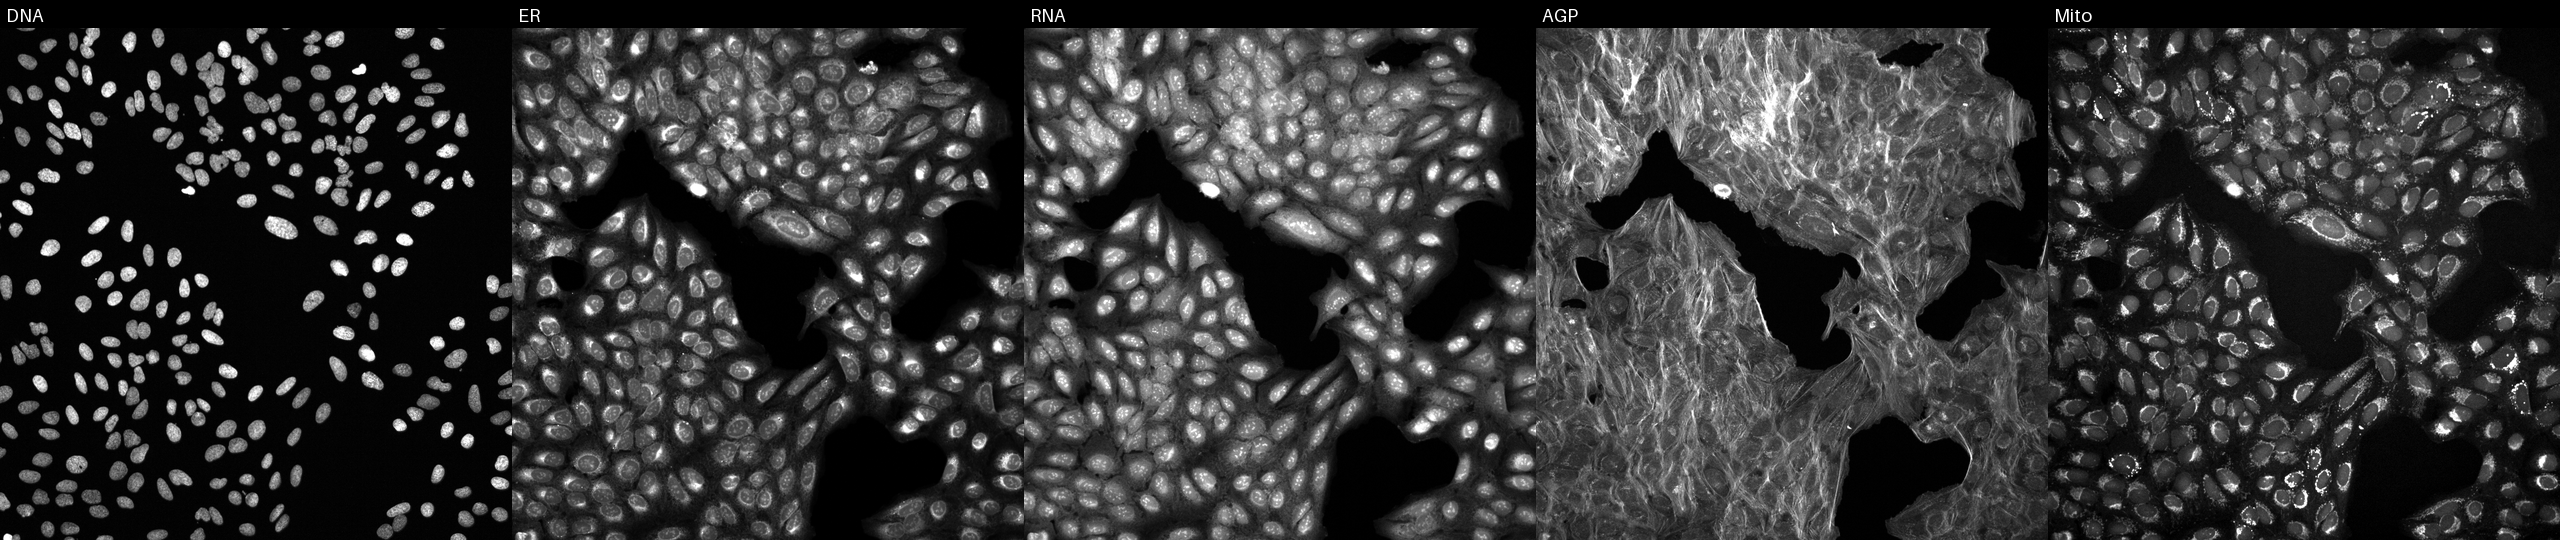
High-content fluorescence microscopy (Cell Painting). Cell line: U2OS. Perturbation: exposed to a small-molecule compound (InChIKey HUQZHTBPQXYAII-UHFFFAOYSA-N). Panels show, left to right, Hoechst 33342, concanavalin A, SYTO 14, phalloidin and WGA, MitoTracker.